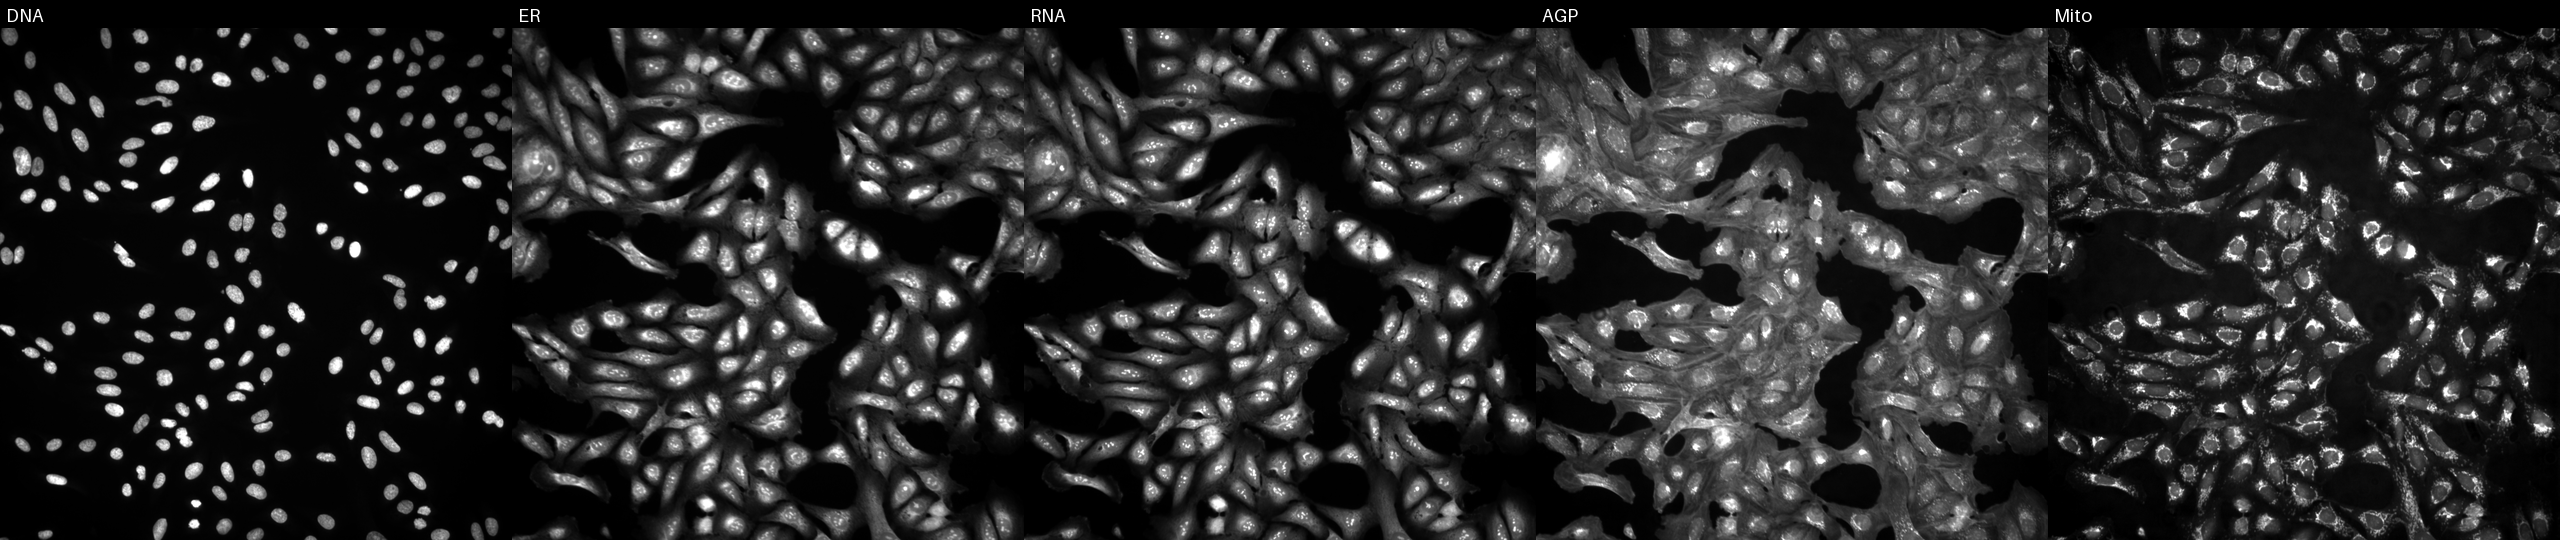
High-content fluorescence microscopy (Cell Painting). Cell line: U2OS. Perturbation: in an empty control well (no perturbation). Channels (left→right): Hoechst 33342, concanavalin A, SYTO 14, phalloidin and WGA, MitoTracker.